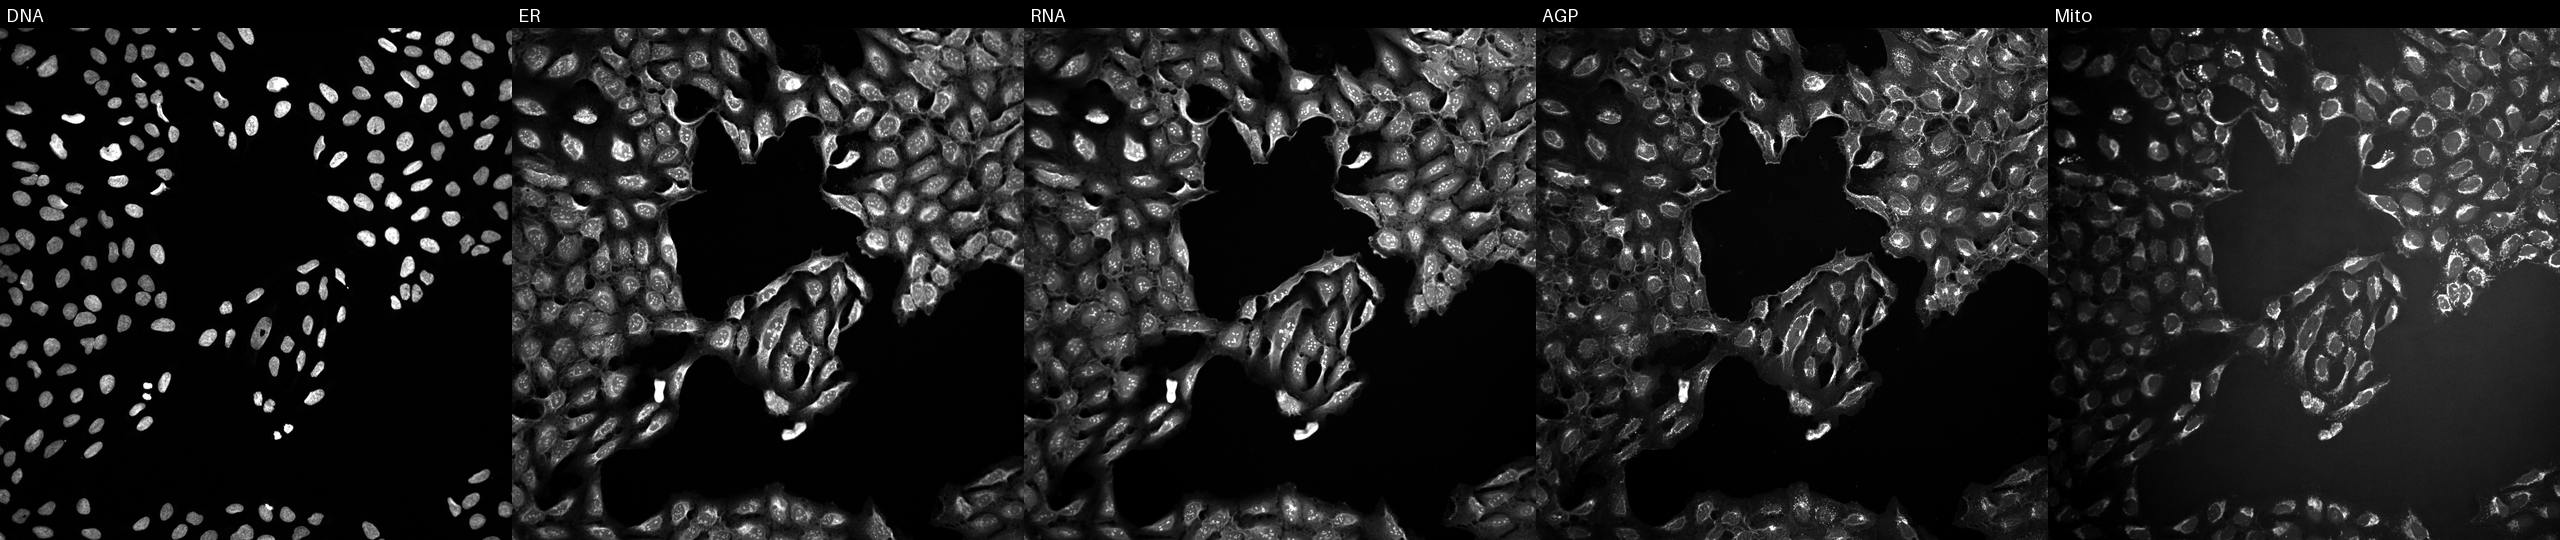
JUMP Cell Painting — TARGET2 plate. U2OS cells exposed to DMSO alone as a negative control. Channels (left→right): DNA, ER, RNA, AGP, and Mito.